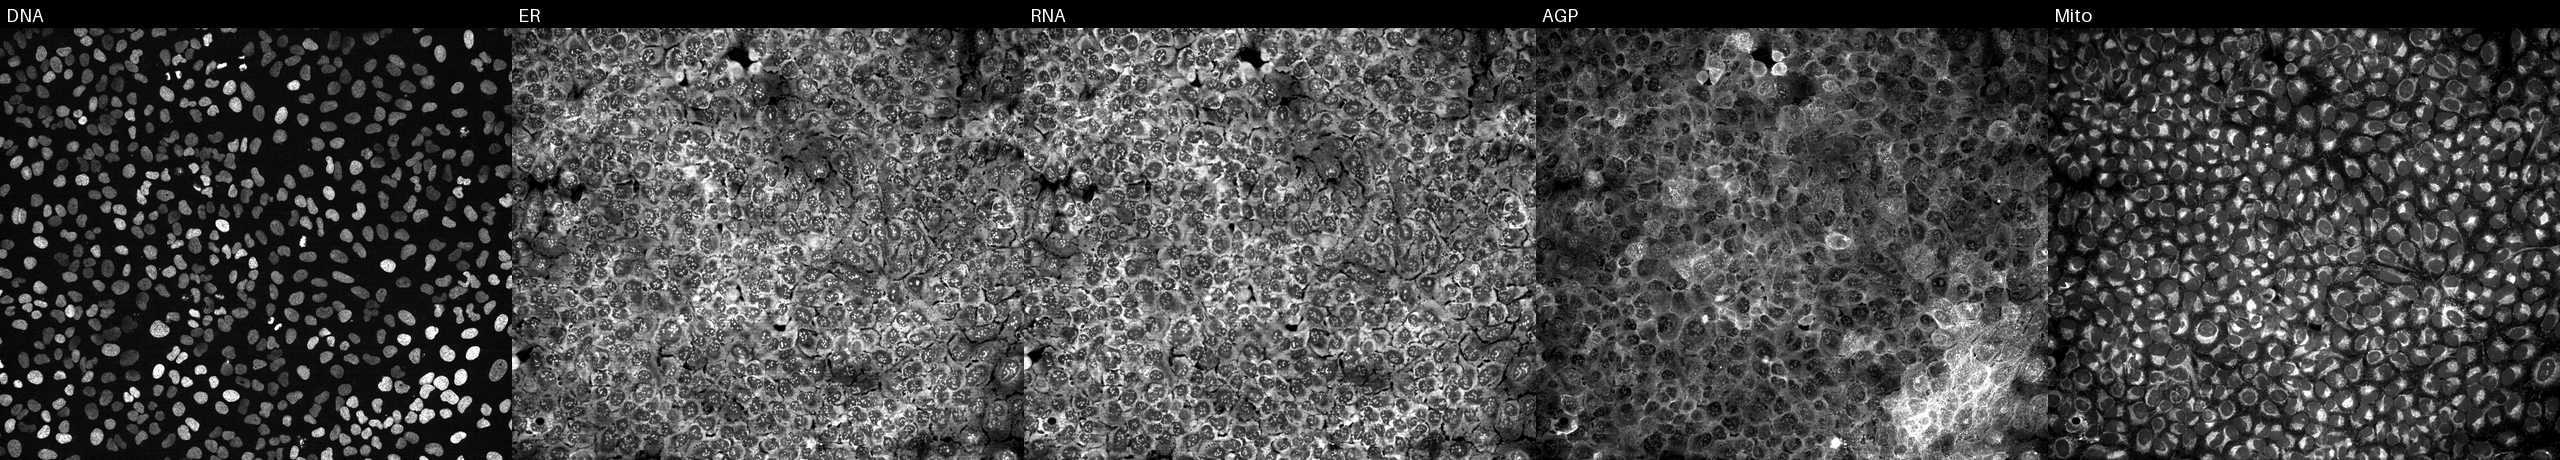
This image strip shows the five Cell Painting channels for a single field of U2OS cells following CRISPR knockout of FABP6 (JUMP id JCP2022_802248). Panels show, left to right, DNA, ER, RNA, AGP, and Mito. Source 13, plate CP-CC9-R4-03, well B16.